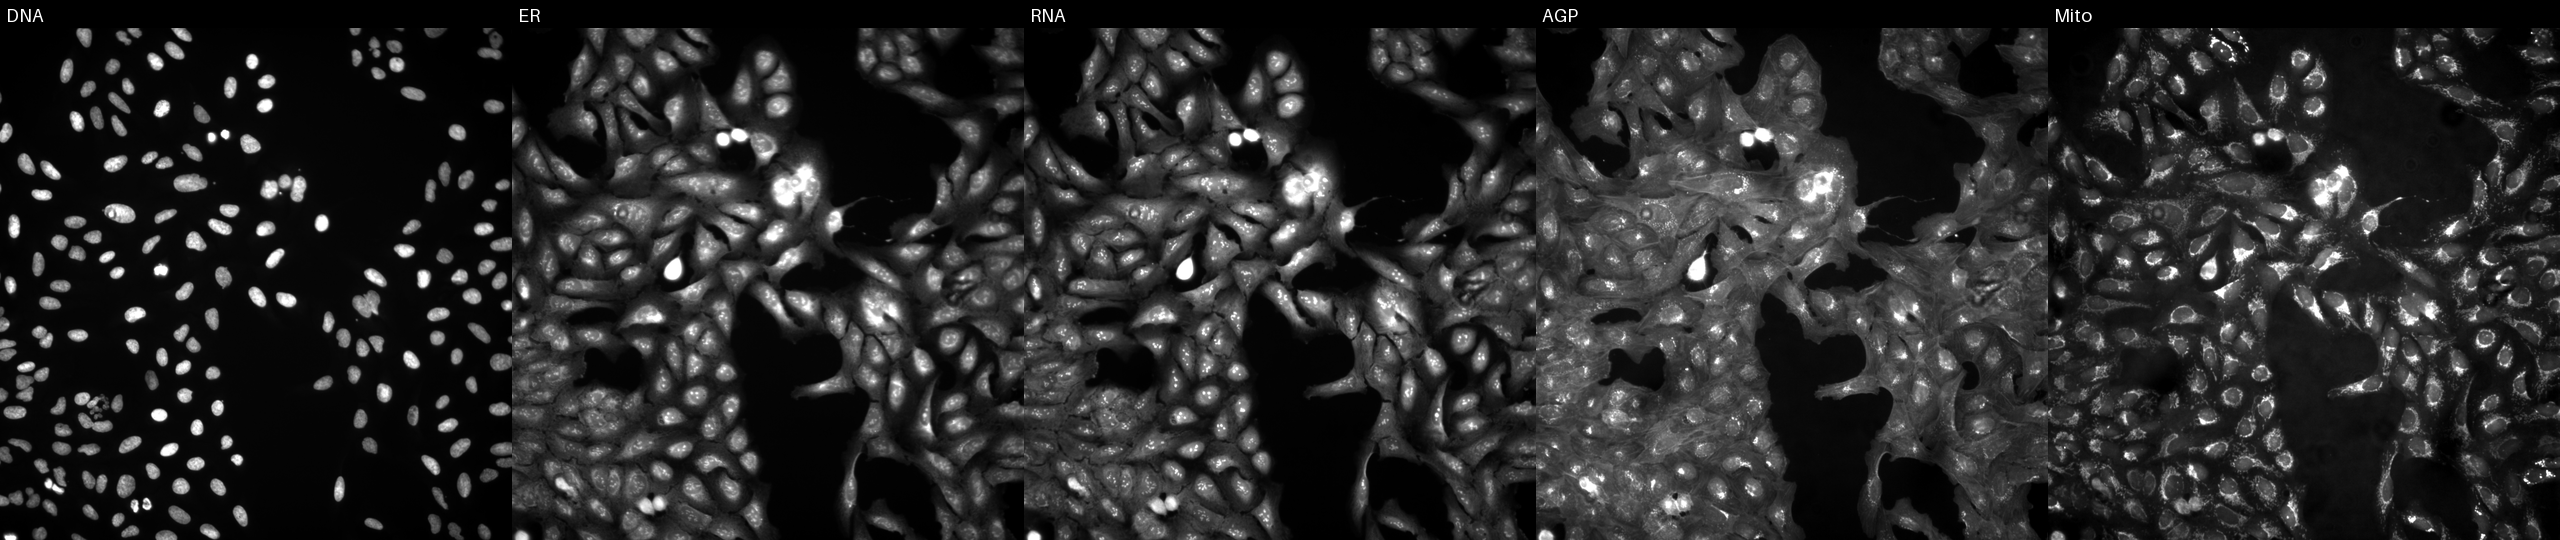
High-content fluorescence microscopy (Cell Painting). Cell line: U2OS. Perturbation: in an empty control well (no perturbation). From left to right: Hoechst 33342, concanavalin A, SYTO 14, phalloidin and WGA, MitoTracker.